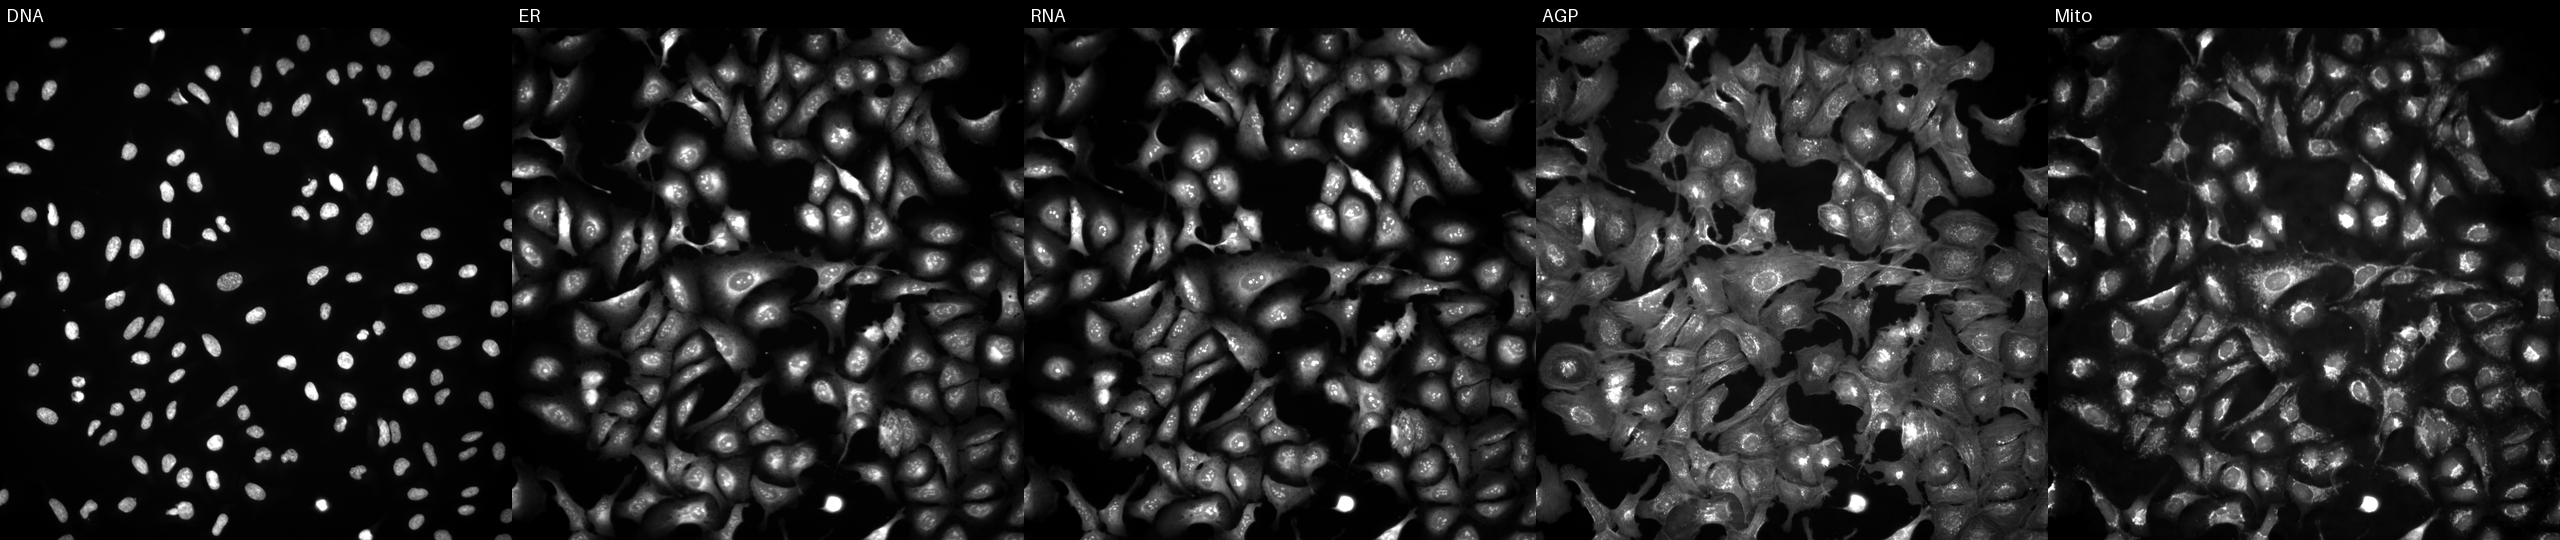
High-content fluorescence microscopy (Cell Painting). Cell line: U2OS. Perturbation: overexpressing LCK via ORF transduction. Panels show, left to right, DNA, ER, RNA, AGP, and Mito. Source 4, plate BR00123945, well A10.